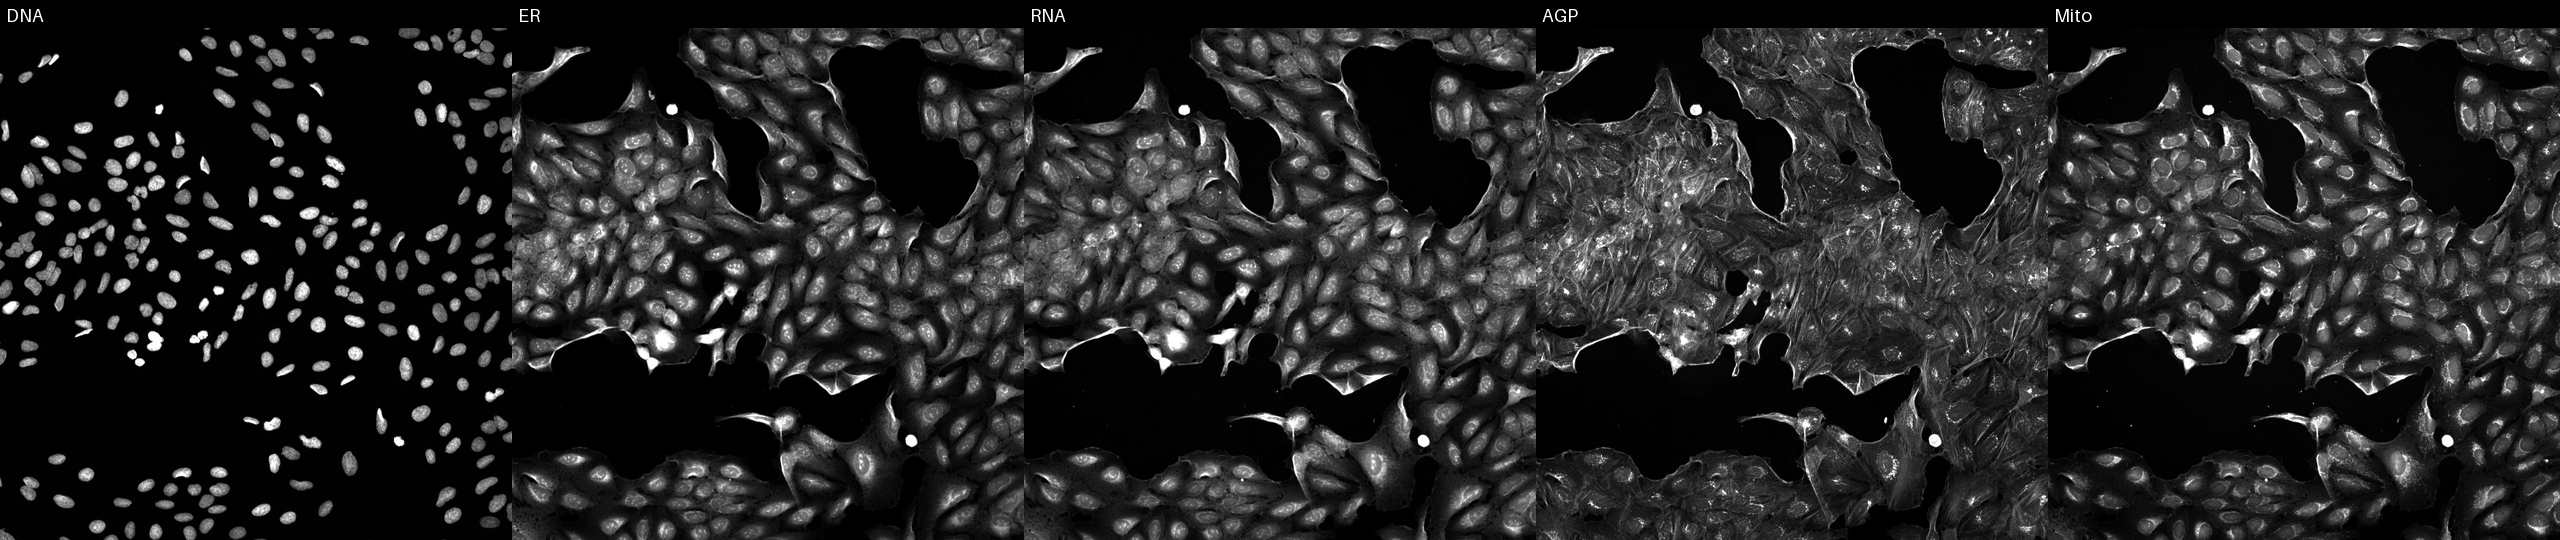
U2OS cells, Cell Painting assay, perturbed with a small-molecule compound. Channels (left→right): DNA, ER, RNA, AGP, and Mito. Each panel is percentile-stretched 16-bit fluorescence.